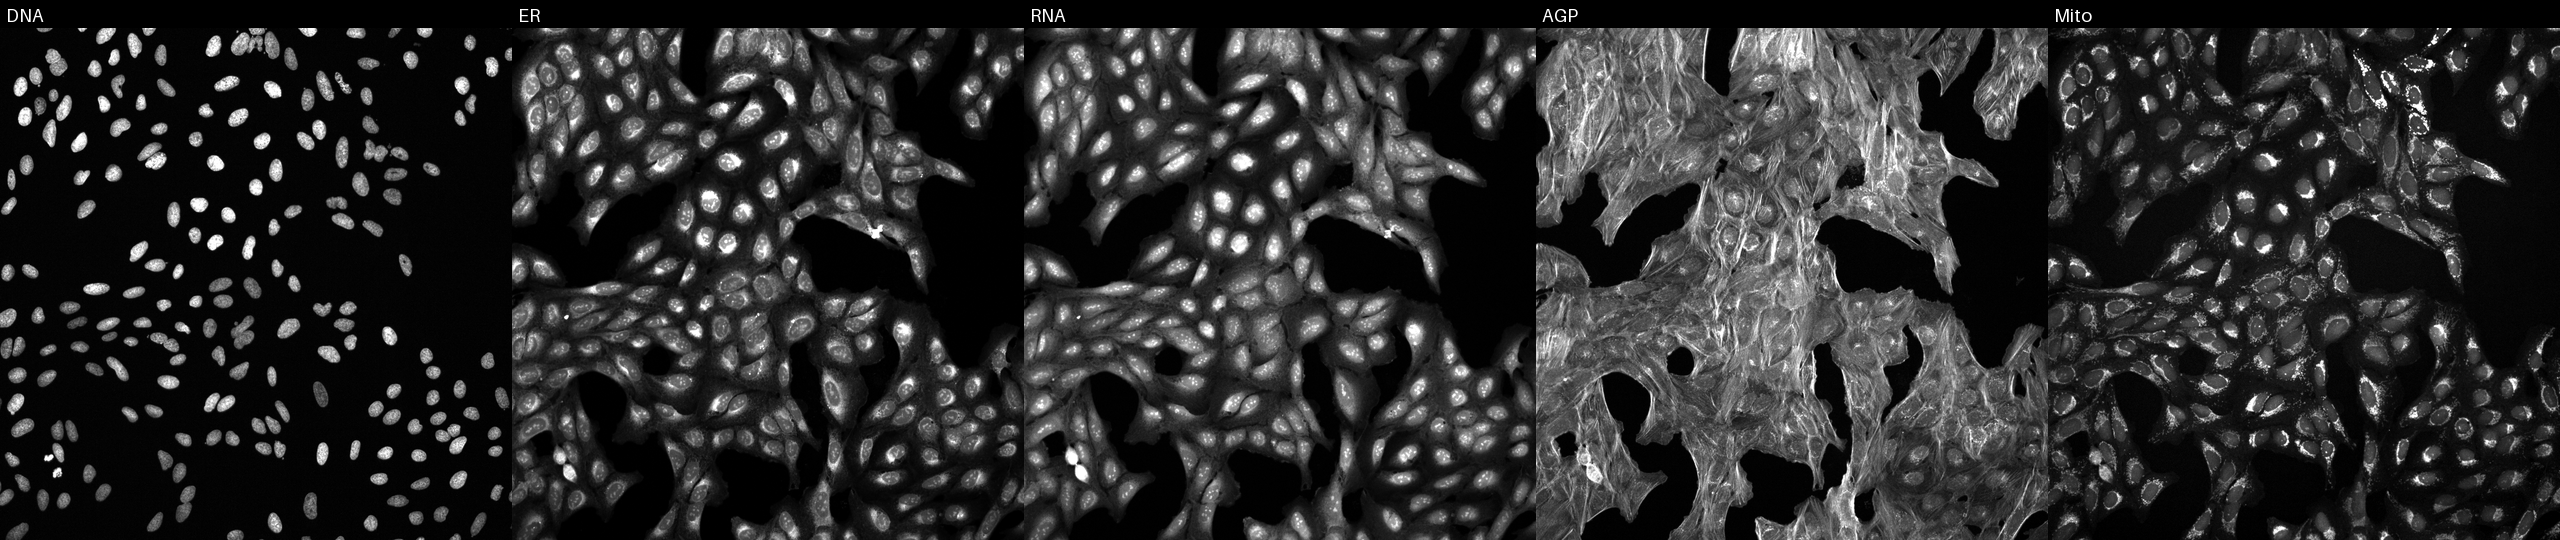
U2OS cells, Cell Painting assay, treated with a small-molecule compound (InChIKey GGMUGTPFJKKVMQ-UHFFFAOYSA-N) (JUMP id JCP2022_025314). From left to right: Hoechst 33342, concanavalin A, SYTO 14, phalloidin and WGA, MitoTracker. Each panel is percentile-stretched 16-bit fluorescence. Source 6, plate 110000293083, well B10.